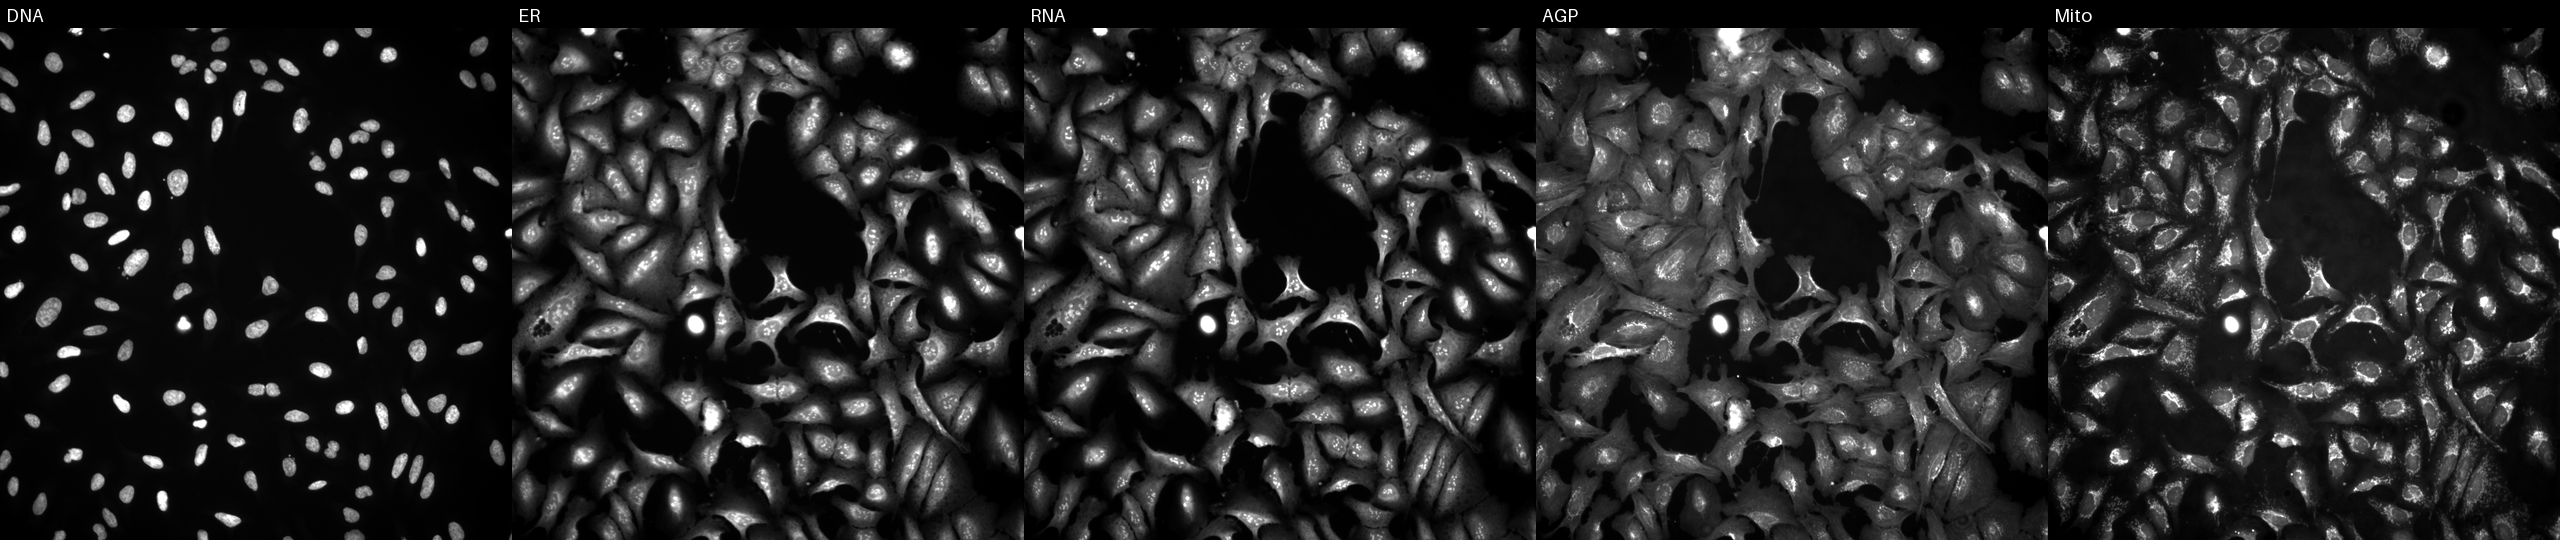
JUMP Cell Painting — ORF plate. U2OS cells overexpressing SGK3 via ORF transduction (JUMP id JCP2022_902656). Channels (left→right): DNA (nuclei); ER (endoplasmic reticulum); RNA (nucleoli and cytoplasmic RNA); AGP (actin cytoskeleton, Golgi, and plasma membrane); Mito (mitochondria). Source 4, plate BR00124787, well L04.